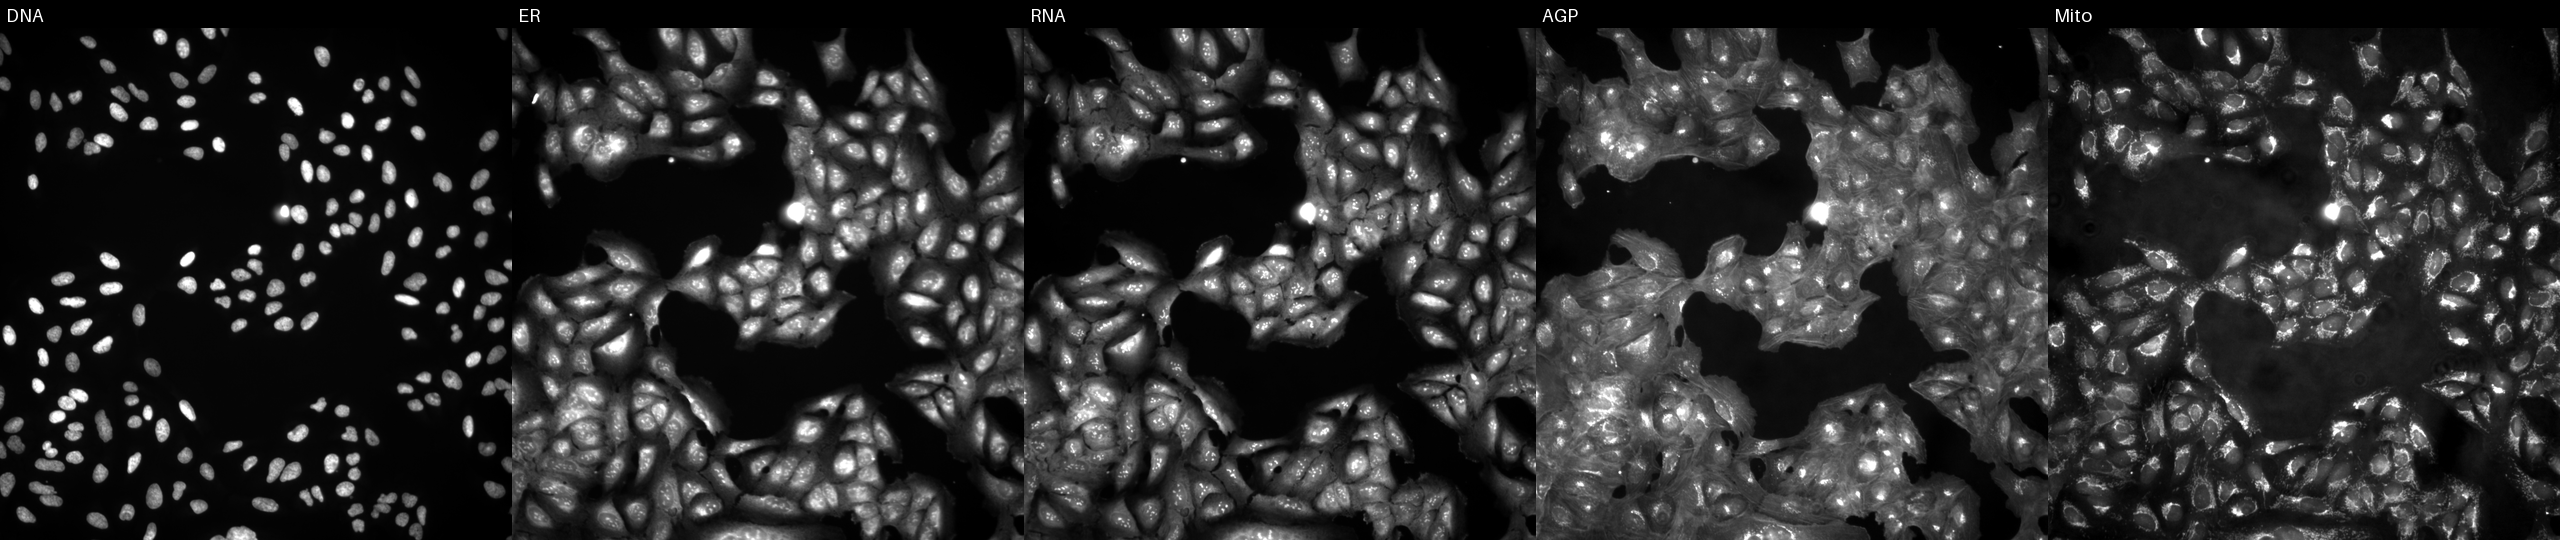
U2OS cells, Cell Painting assay, untreated (empty-well control) (JUMP id JCP2022_999999). From left to right: DNA (nuclei); ER (endoplasmic reticulum); RNA (nucleoli and cytoplasmic RNA); AGP (actin cytoskeleton, Golgi, and plasma membrane); Mito (mitochondria). Each panel is percentile-stretched 16-bit fluorescence.